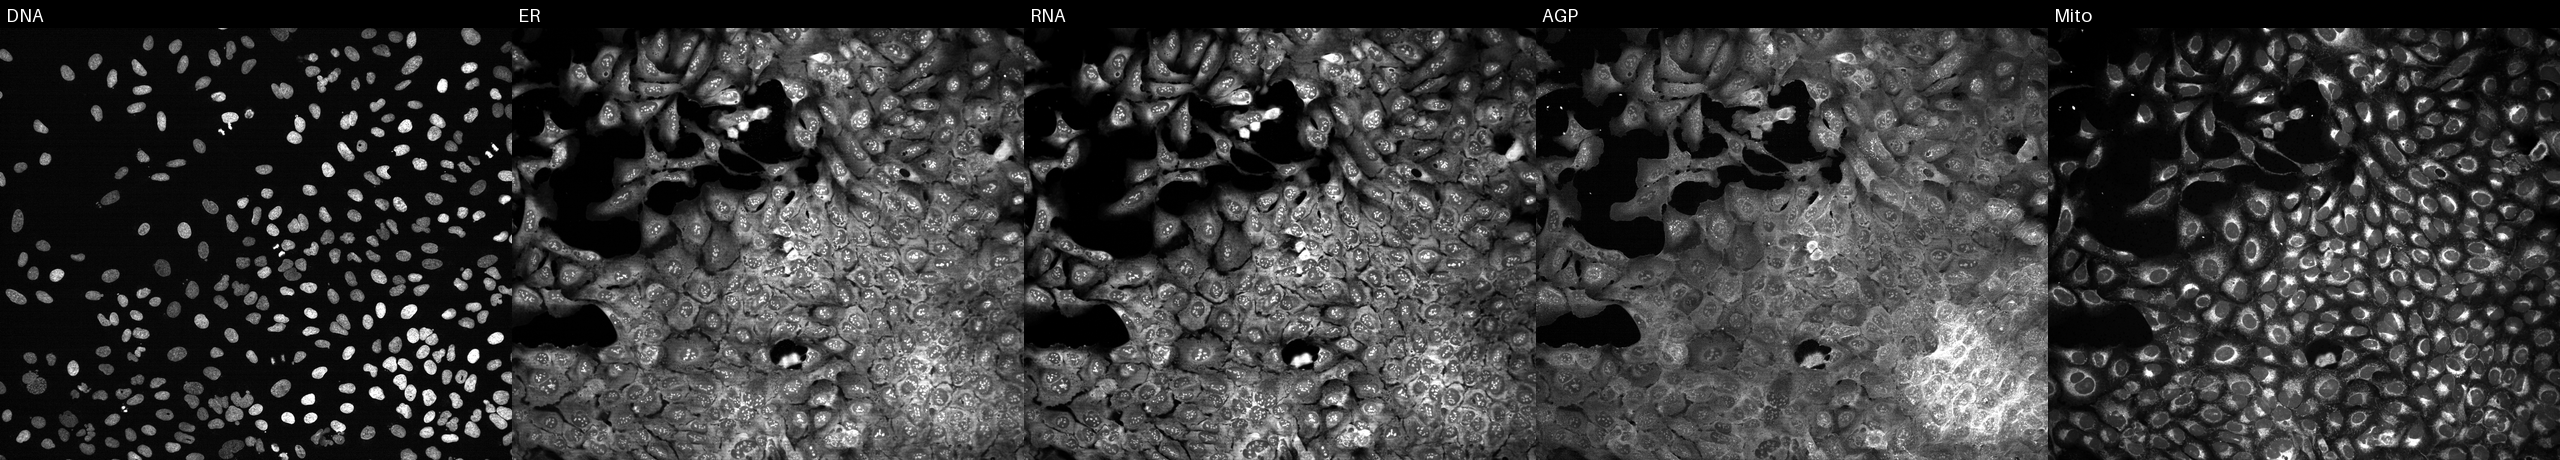
High-content fluorescence microscopy (Cell Painting). Cell line: U2OS. Perturbation: CRISPR-edited to disrupt IQGAP1 (JUMP id JCP2022_803454). From left to right: DNA (nuclei); ER (endoplasmic reticulum); RNA (nucleoli and cytoplasmic RNA); AGP (actin cytoskeleton, Golgi, and plasma membrane); Mito (mitochondria).